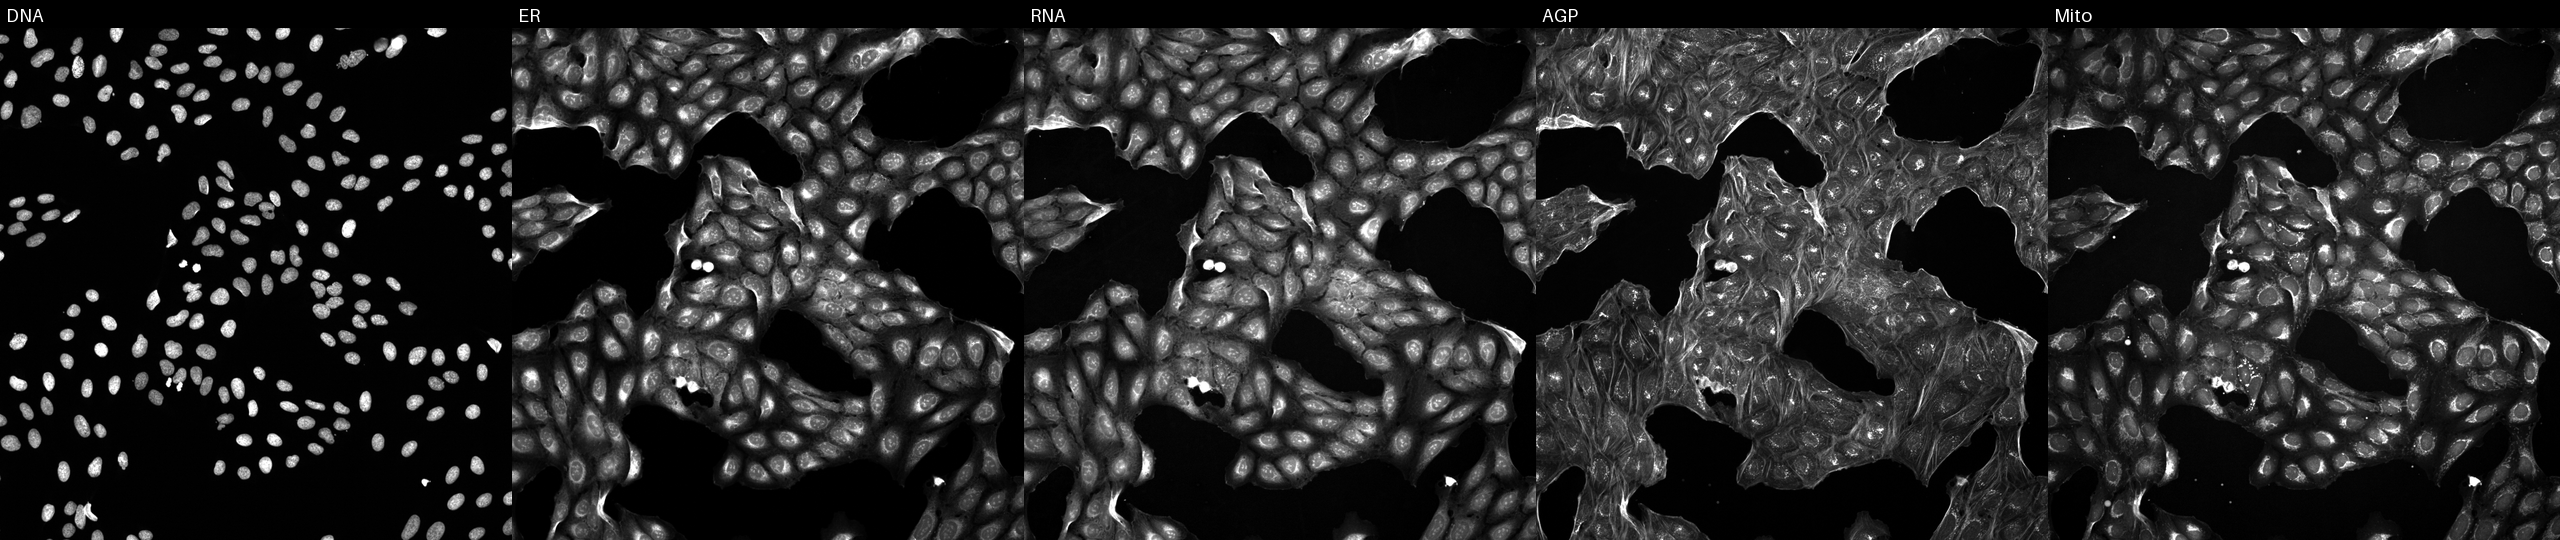
This image strip shows the five Cell Painting channels for a single field of U2OS cells perturbed with a small-molecule compound (InChIKey MDKAFDIKYQMOMF-UHFFFAOYSA-N). From left to right: DNA (nuclei); ER (endoplasmic reticulum); RNA (nucleoli and cytoplasmic RNA); AGP (actin cytoskeleton, Golgi, and plasma membrane); Mito (mitochondria).